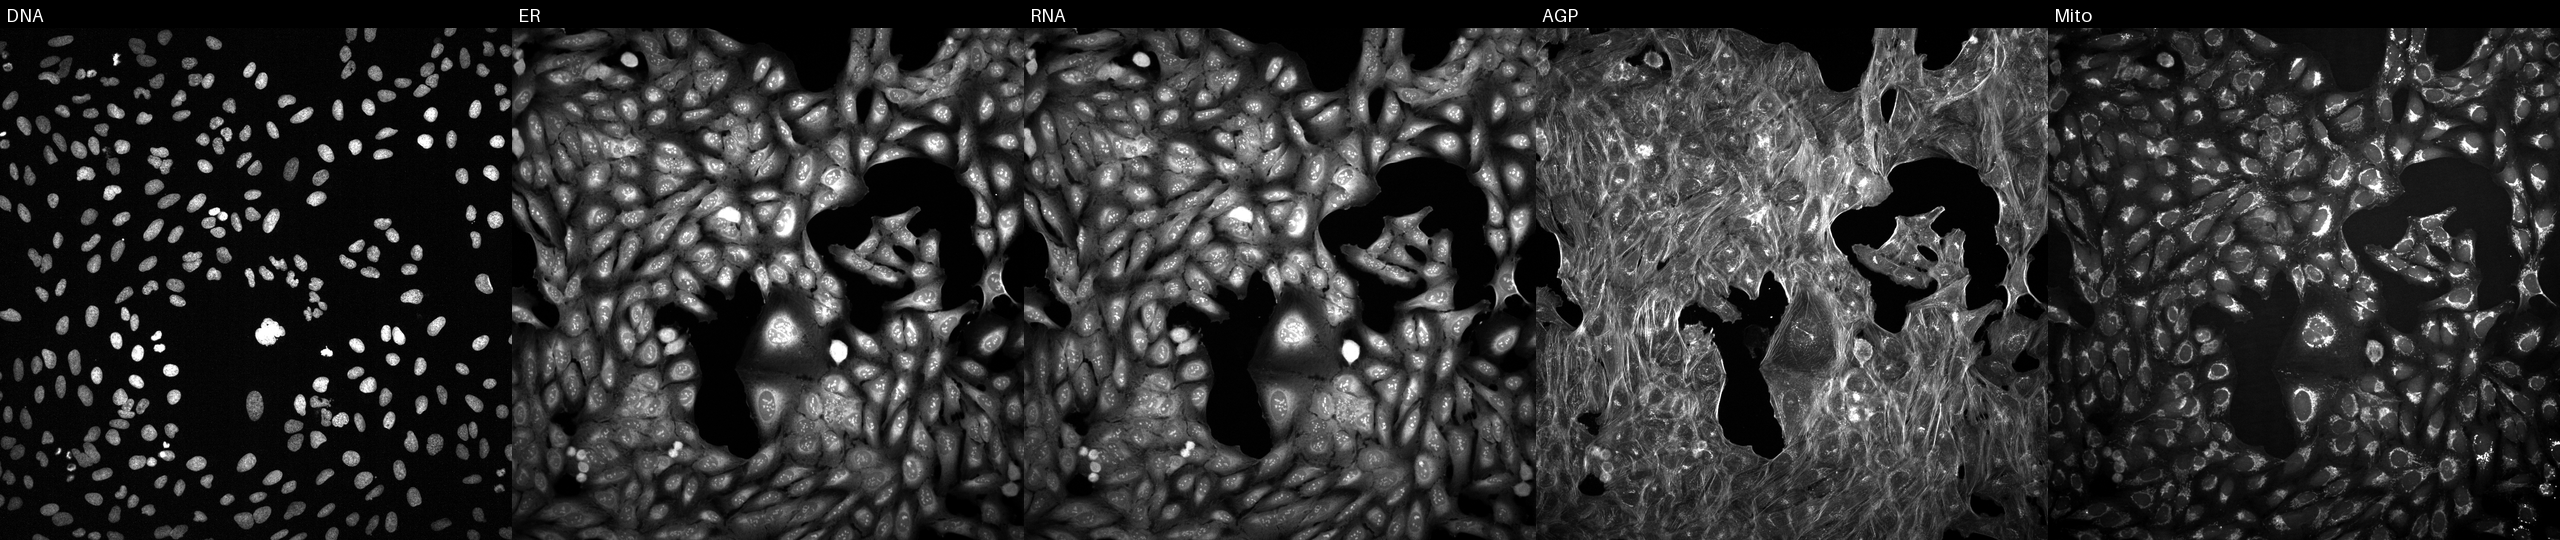
Five-channel Cell Painting image of U2OS cells exposed to DMSO alone as a negative control. Panels show, left to right, Hoechst 33342, concanavalin A, SYTO 14, phalloidin and WGA, MitoTracker. Source 2, plate 1053600674, well K06.